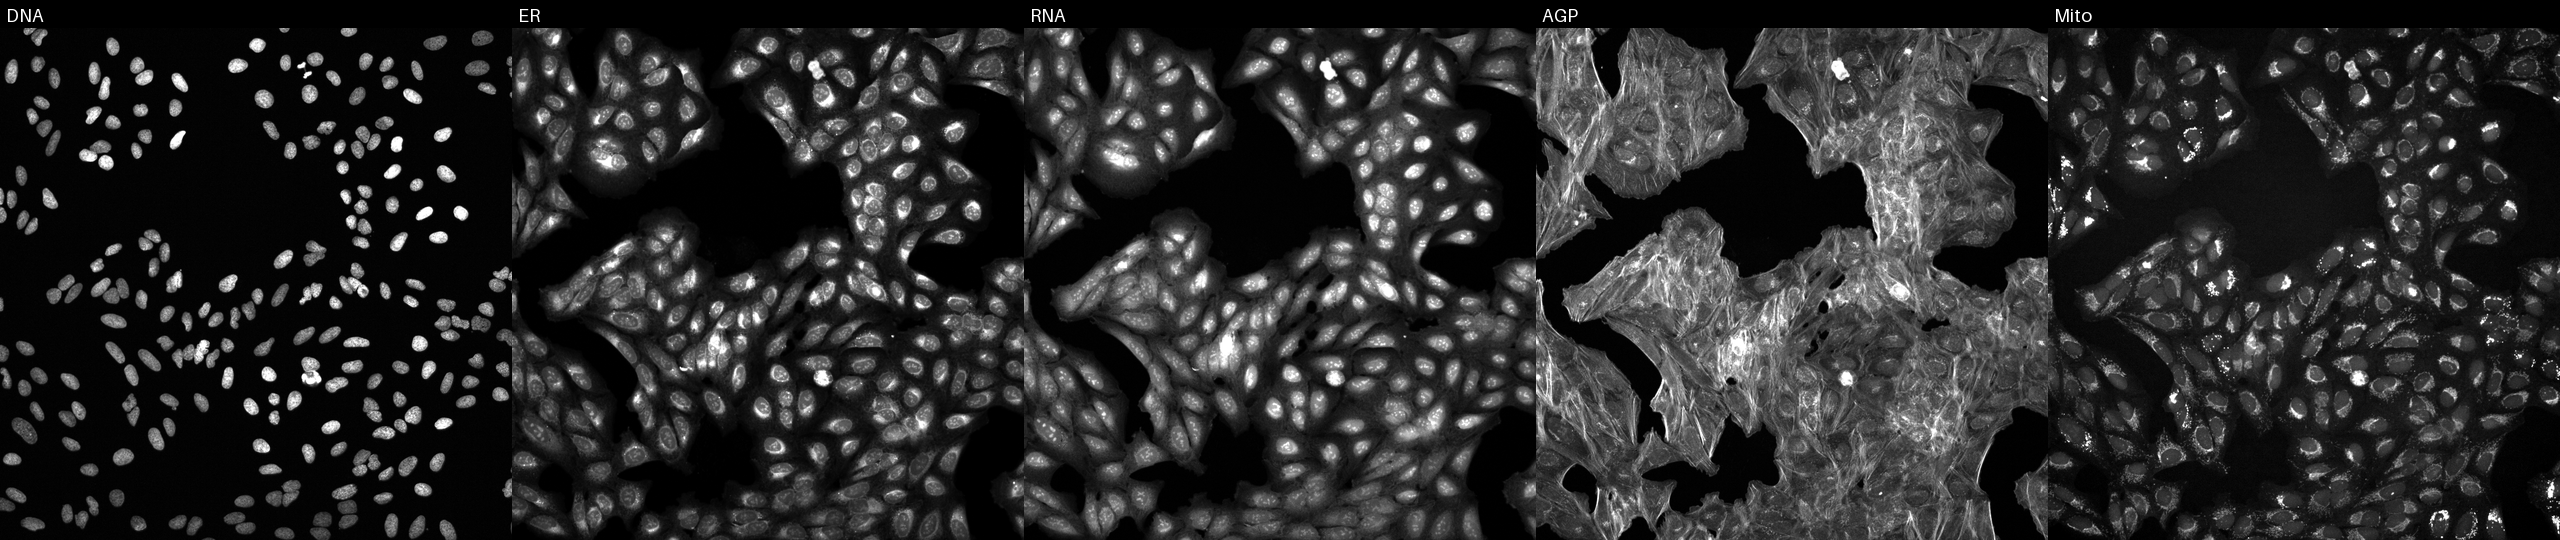
This image strip shows the five Cell Painting channels for a single field of U2OS cells exposed to a small-molecule compound. The five panels, left to right, show DNA (nuclei); ER (endoplasmic reticulum); RNA (nucleoli and cytoplasmic RNA); AGP (actin cytoskeleton, Golgi, and plasma membrane); Mito (mitochondria).